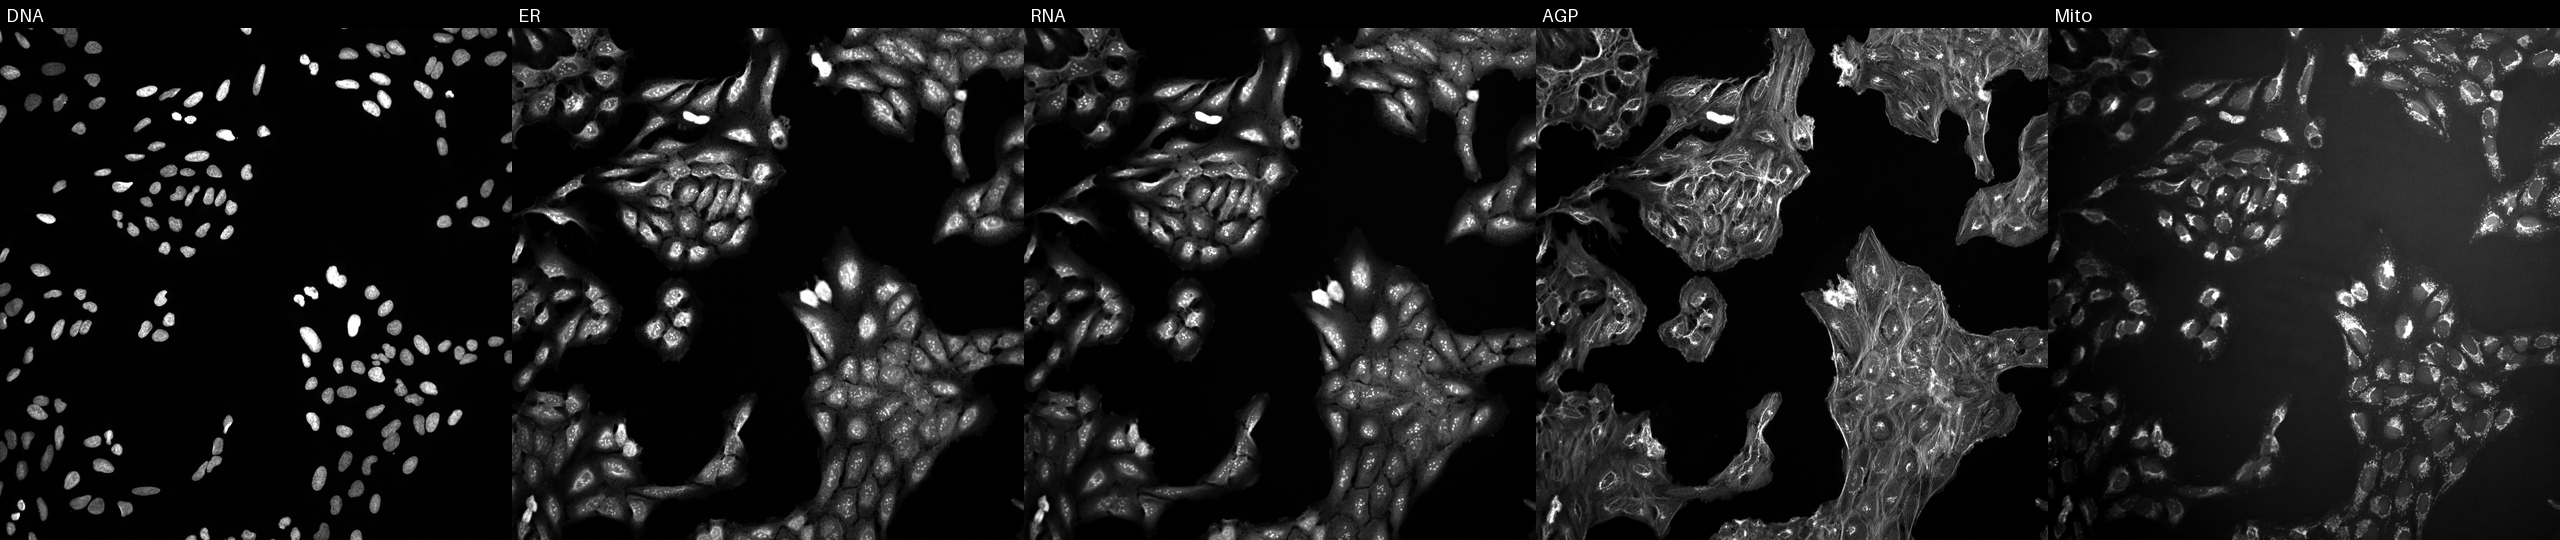
High-content fluorescence microscopy (Cell Painting). Cell line: U2OS. Perturbation: perturbed with a small-molecule compound (JUMP id JCP2022_090051). Channels (left→right): DNA (nuclei); ER (endoplasmic reticulum); RNA (nucleoli and cytoplasmic RNA); AGP (actin cytoskeleton, Golgi, and plasma membrane); Mito (mitochondria).